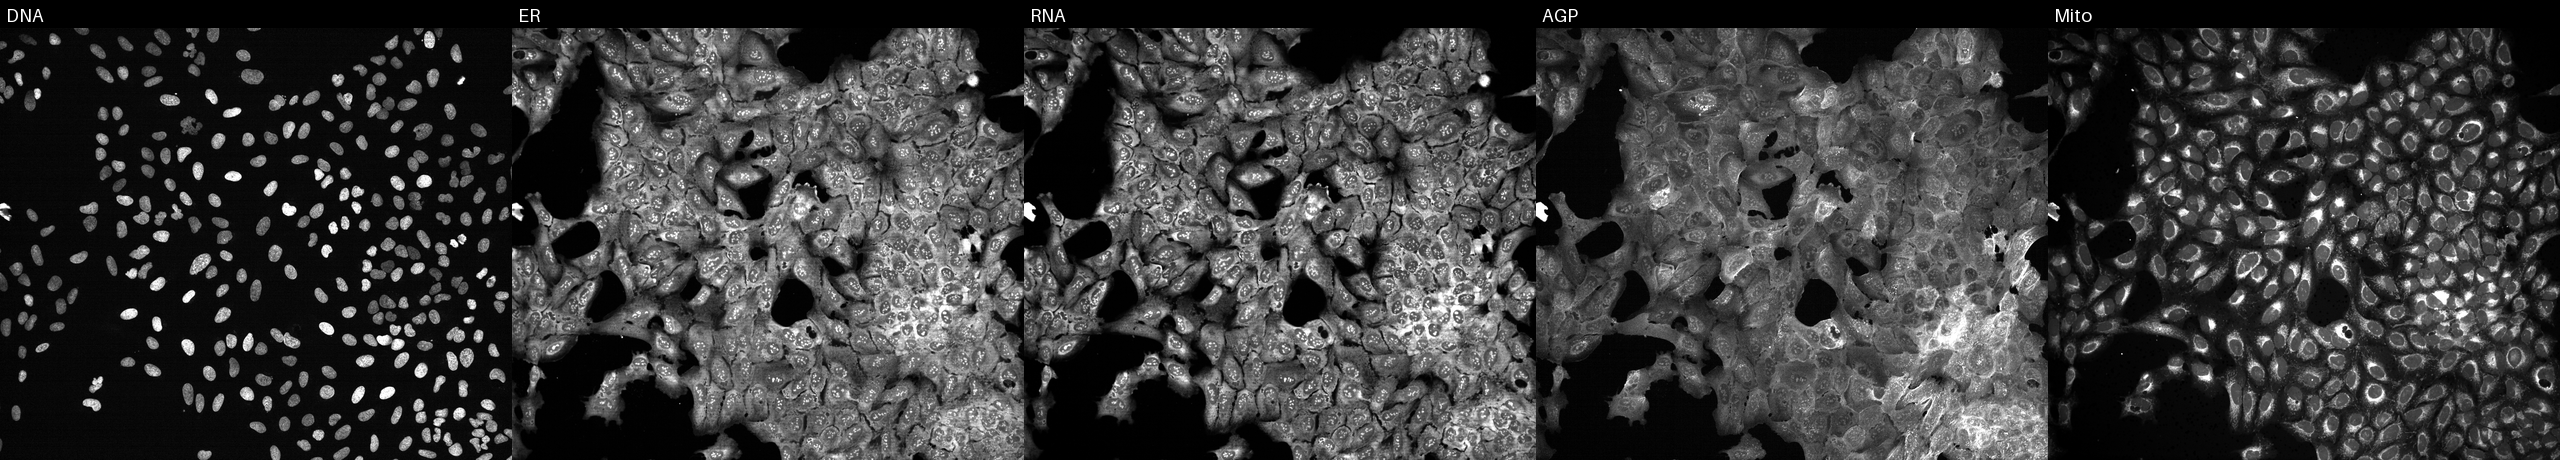
JUMP Cell Painting — CRISPR plate. U2OS cells following CRISPR knockout of FGF11. Panels show, left to right, DNA, ER, RNA, AGP, and Mito. Source 13, plate CP-CC9-R2-01, well F13.